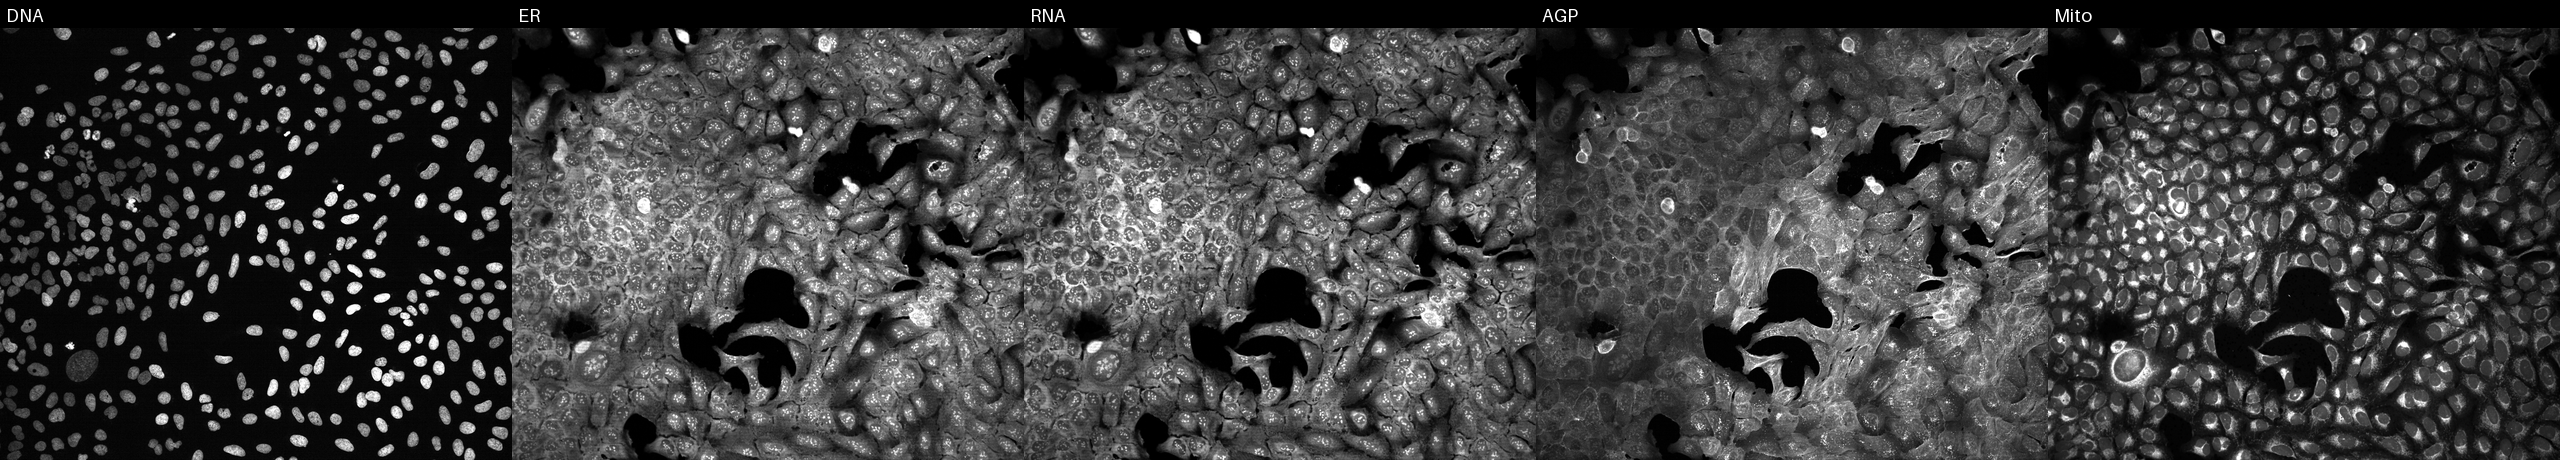
High-content fluorescence microscopy (Cell Painting). Cell line: U2OS. Perturbation: with HAND1 knocked out by CRISPR (JUMP id JCP2022_803014). The five panels, left to right, show DNA (nuclei); ER (endoplasmic reticulum); RNA (nucleoli and cytoplasmic RNA); AGP (actin cytoskeleton, Golgi, and plasma membrane); Mito (mitochondria).